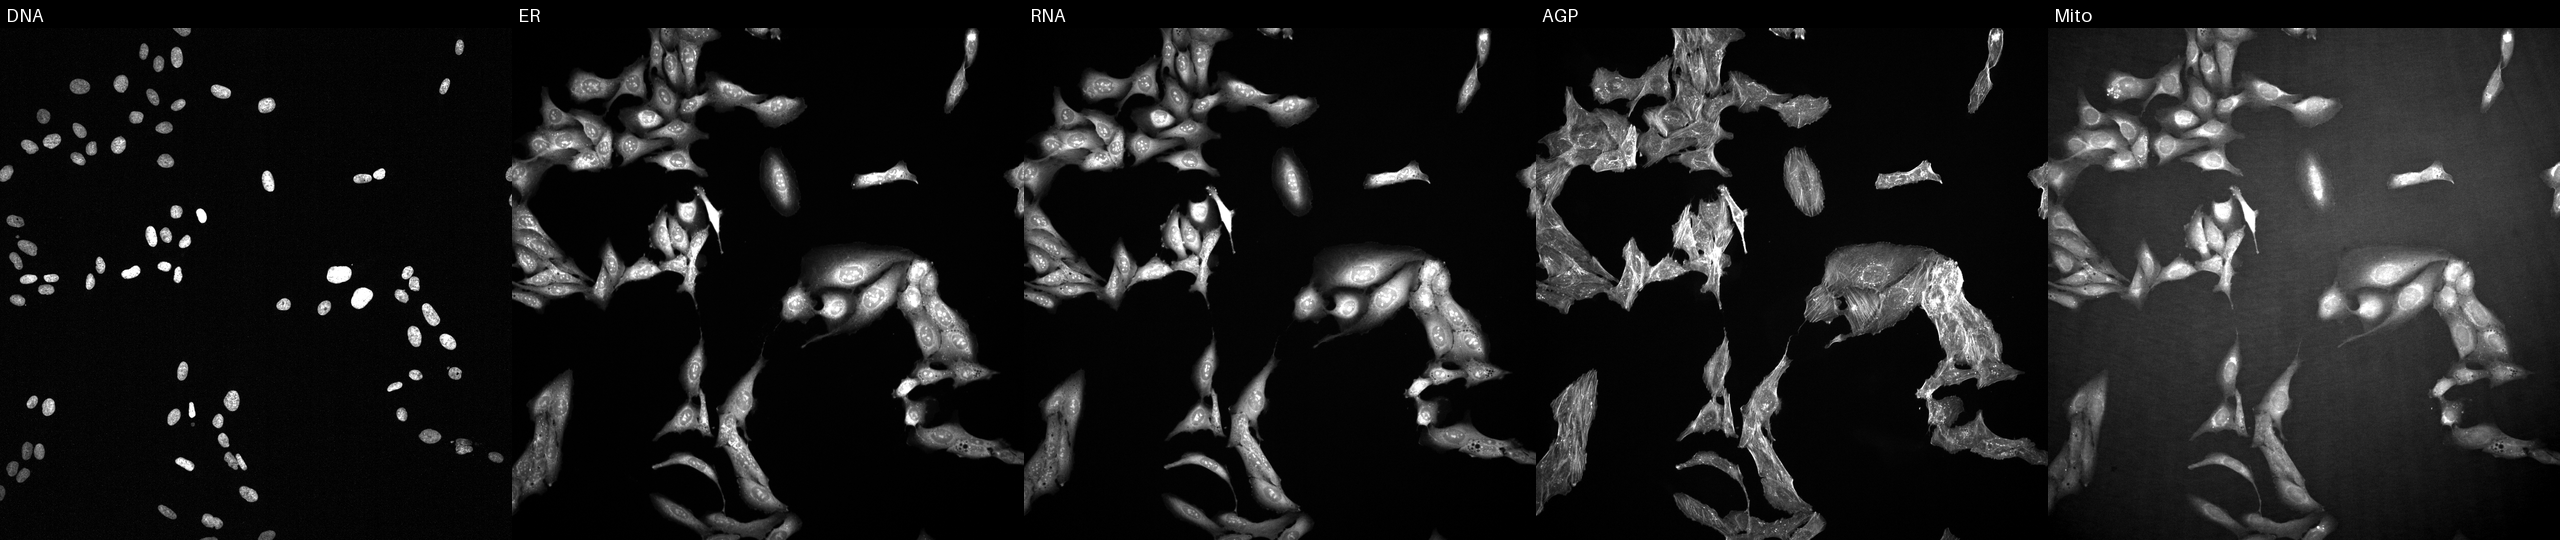
Channels (left→right): DNA (nuclei); ER (endoplasmic reticulum); RNA (nucleoli and cytoplasmic RNA); AGP (actin cytoskeleton, Golgi, and plasma membrane); Mito (mitochondria). U2OS osteosarcoma cells treated with a small-molecule compound (InChIKey GECVRPRJBLJGEF-UHFFFAOYSA-N) (JUMP id JCP2022_024877). Cell Painting assay, JUMP-CP dataset.